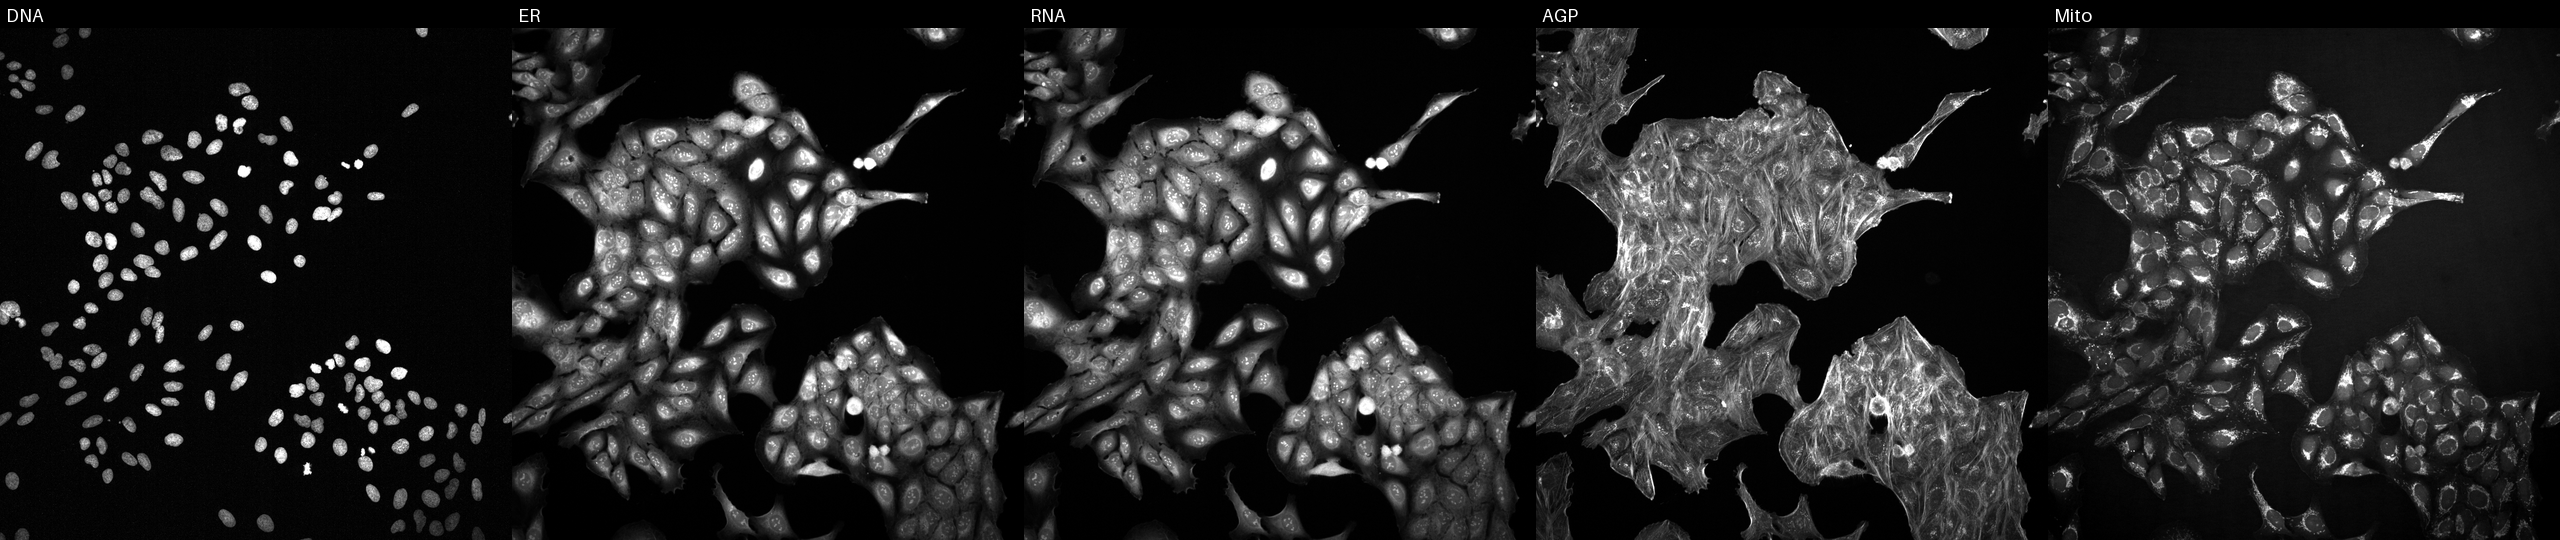
High-content fluorescence microscopy (Cell Painting). Cell line: U2OS. Perturbation: with an unidentified perturbation (not annotated in JUMP metadata). From left to right: DNA, ER, RNA, AGP, and Mito.